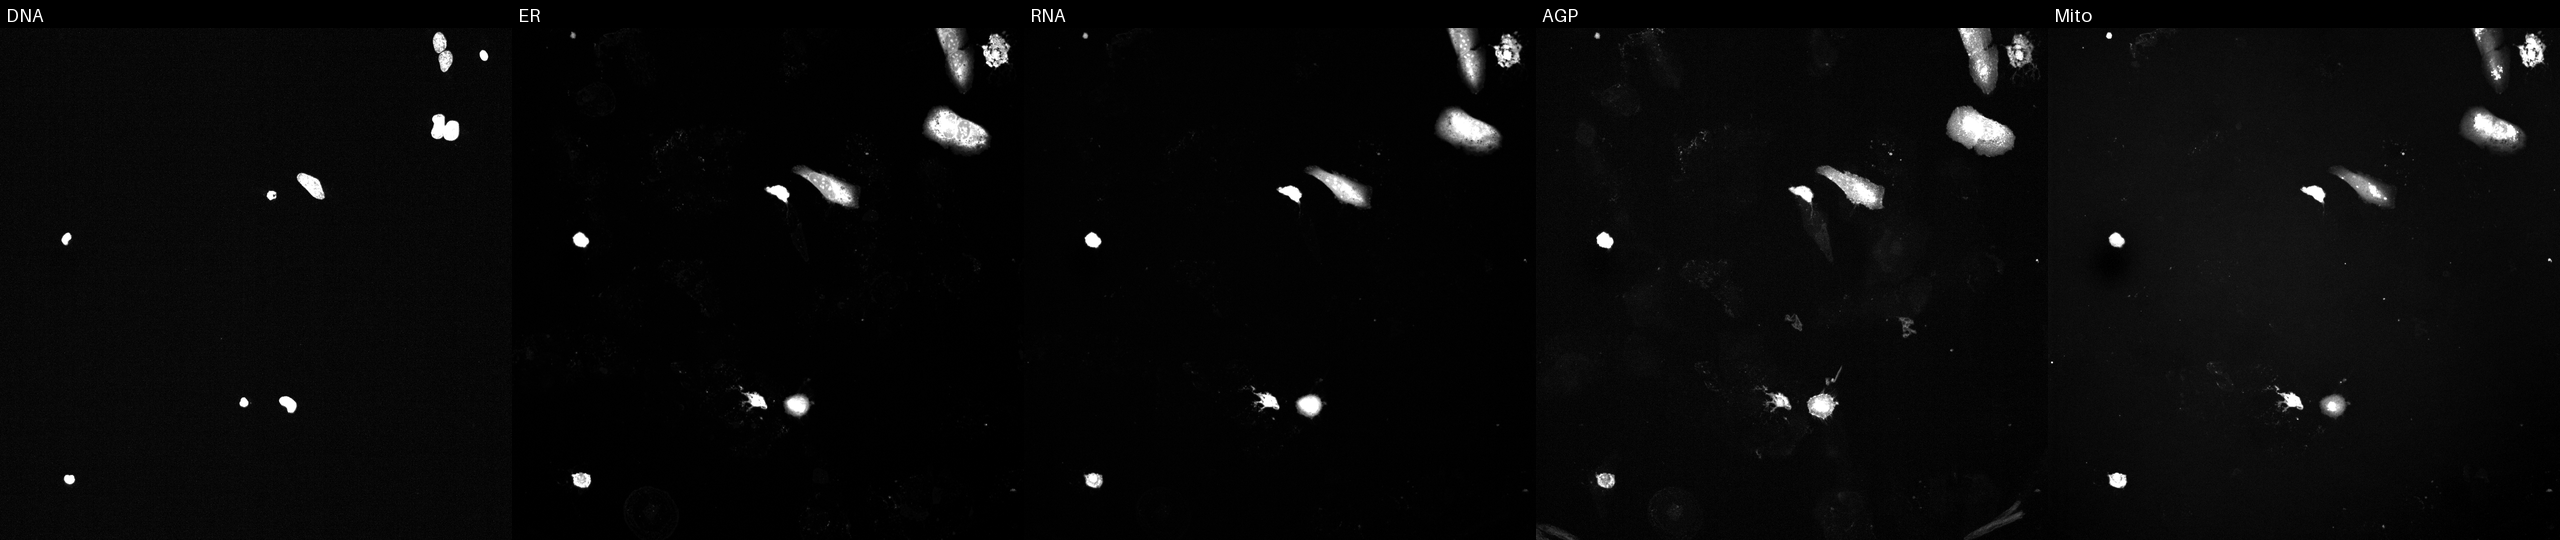
High-content fluorescence microscopy (Cell Painting). Cell line: U2OS. Perturbation: exposed to a small-molecule compound (InChIKey UTBOEBCWXGDOGI-UHFFFAOYSA-N) (JUMP id JCP2022_091373). The five panels, left to right, show Hoechst 33342, concanavalin A, SYTO 14, phalloidin and WGA, MitoTracker.